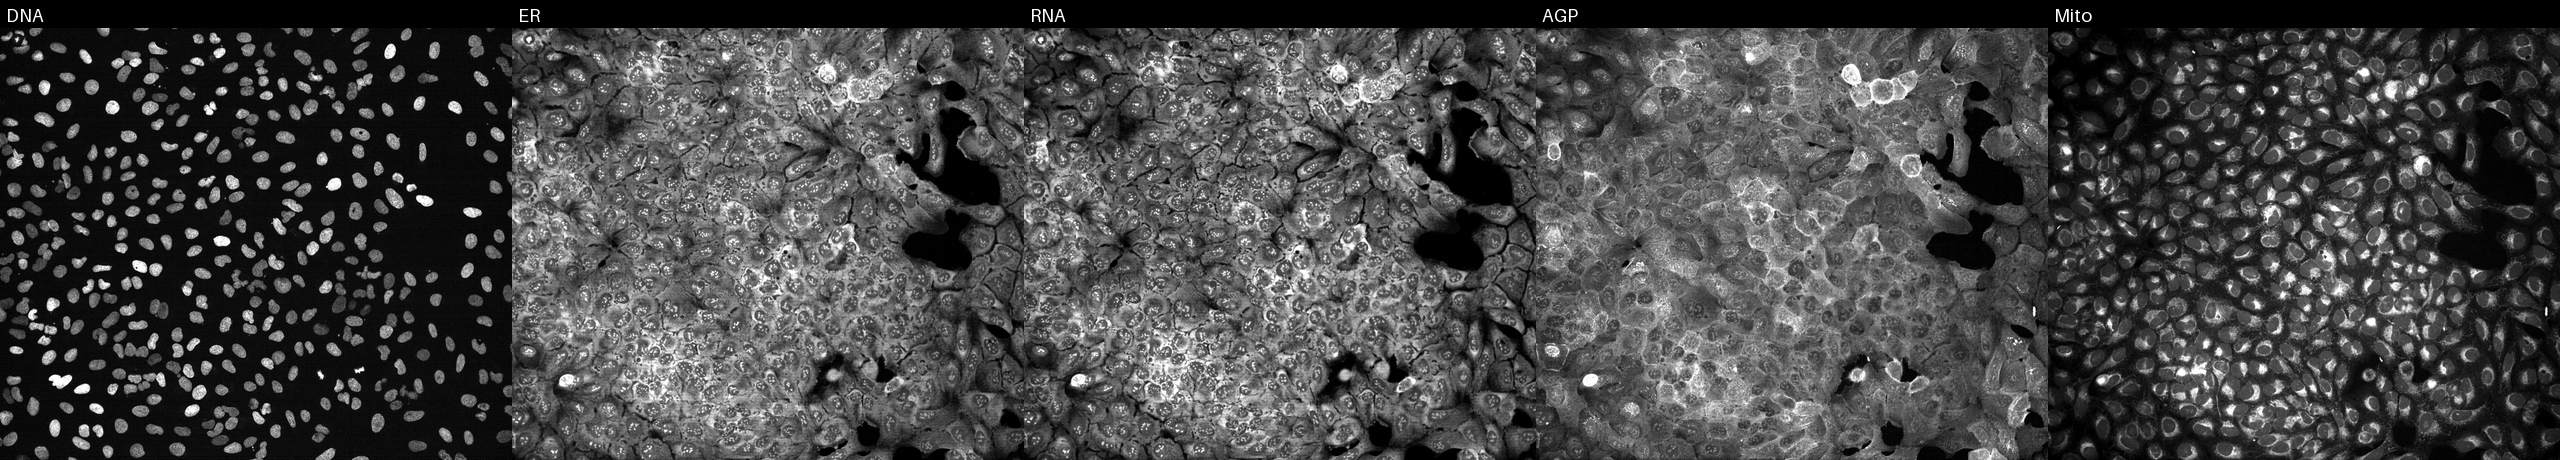
This image strip shows the five Cell Painting channels for a single field of U2OS cells with SLC22A4 knocked out by CRISPR. Channels (left→right): DNA, ER, RNA, AGP, and Mito. Source 13, plate CP-CC9-R2-02, well I18.